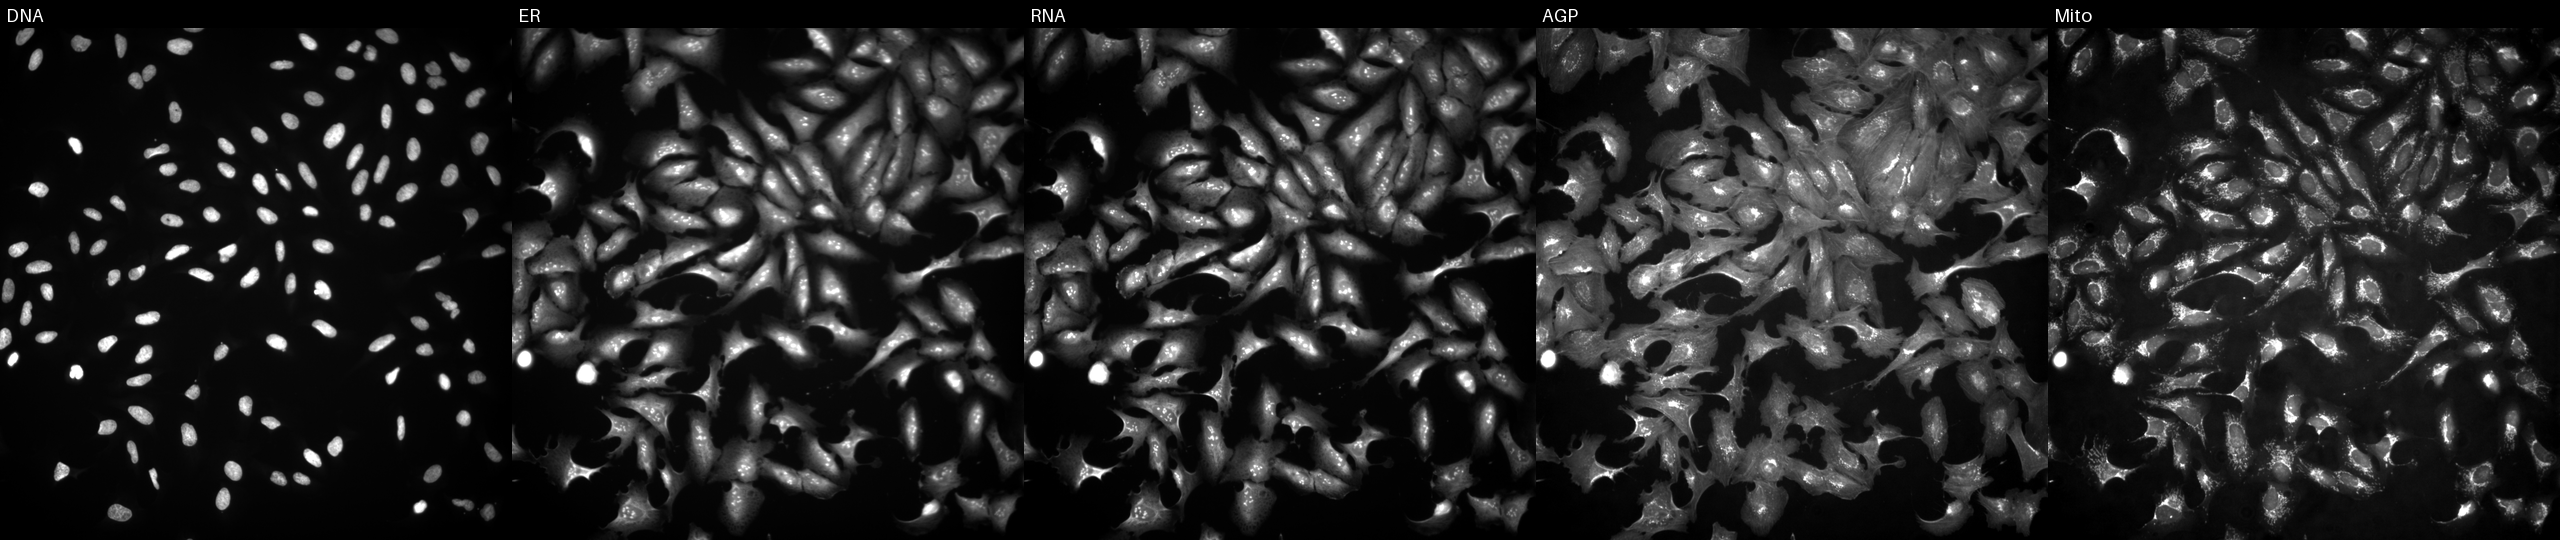
Five-channel Cell Painting image of U2OS cells overexpressing NR5A1 via ORF transduction. From left to right: DNA (nuclei); ER (endoplasmic reticulum); RNA (nucleoli and cytoplasmic RNA); AGP (actin cytoskeleton, Golgi, and plasma membrane); Mito (mitochondria).